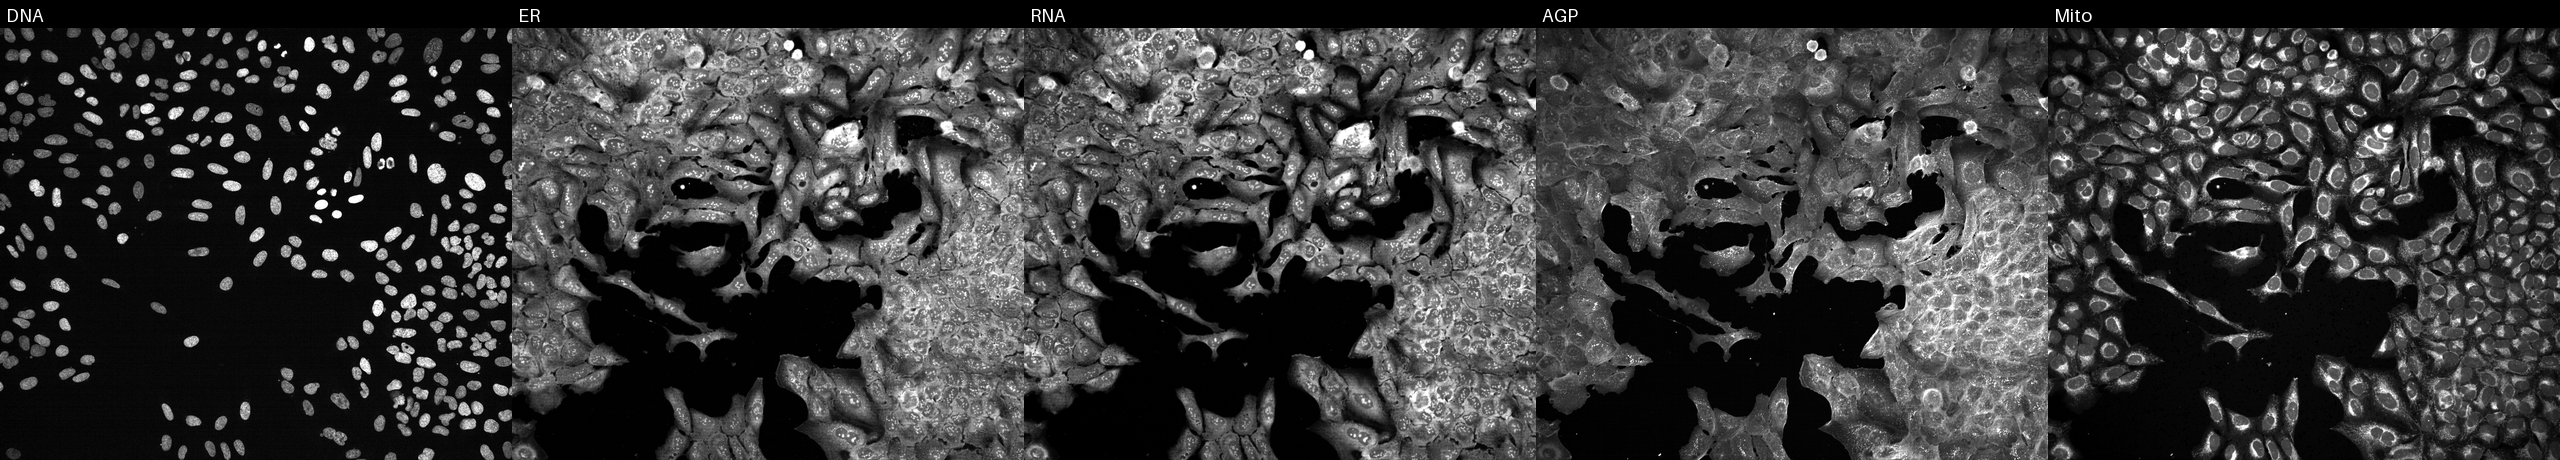
Five-channel Cell Painting image of U2OS cells CRISPR-edited to disrupt SOX17. Panels show, left to right, Hoechst 33342, concanavalin A, SYTO 14, phalloidin and WGA, MitoTracker. Source 13, plate CP-CC9-R6-19, well H14.